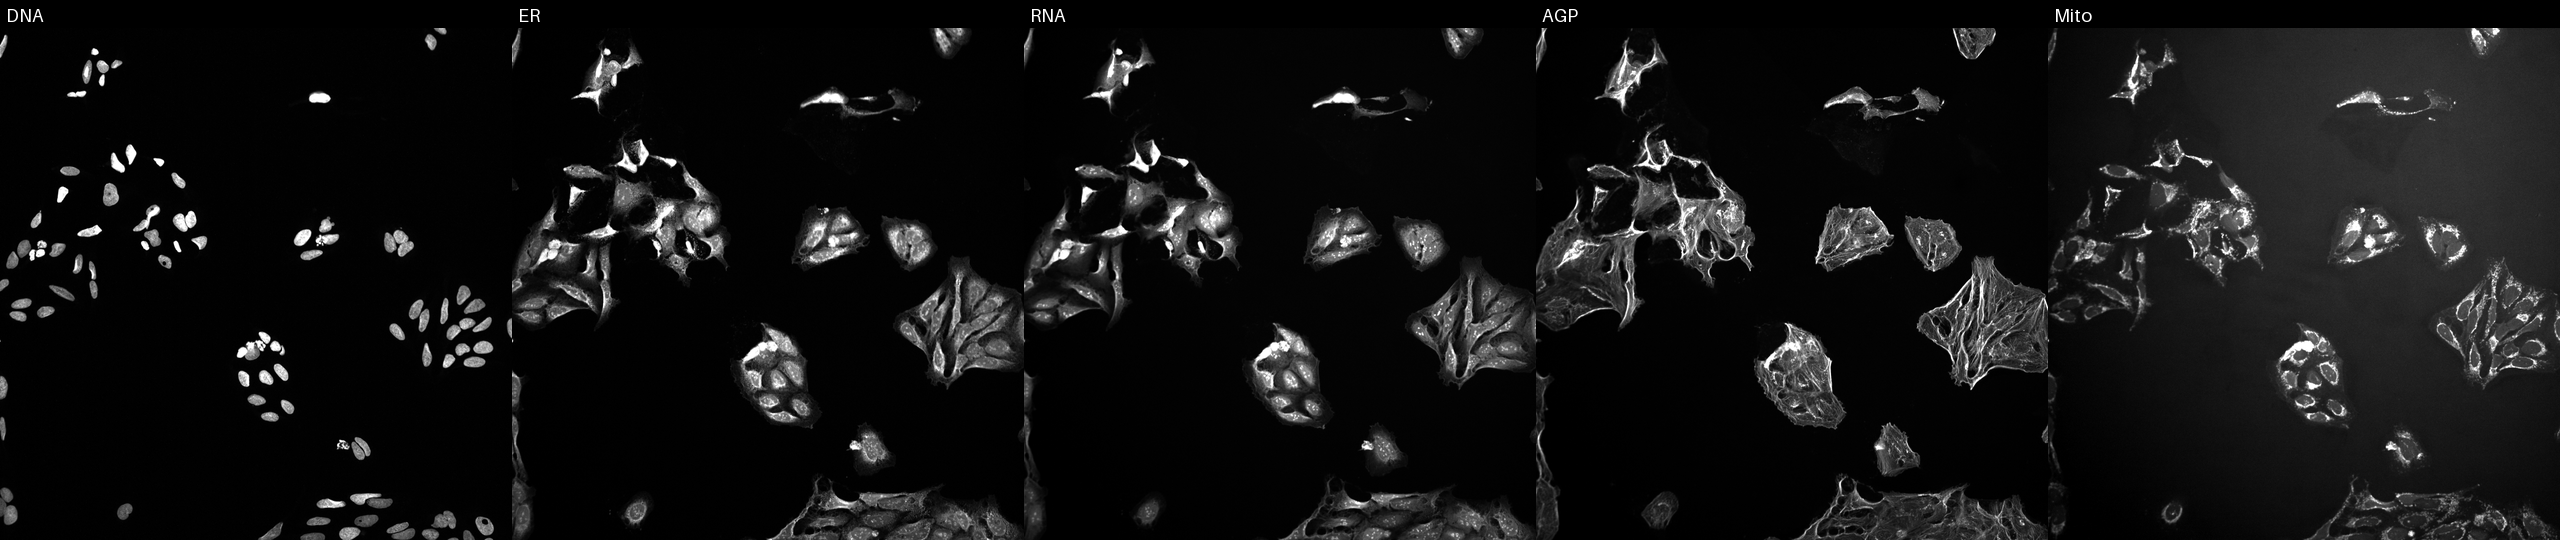
Five-channel Cell Painting image of U2OS cells exposed to a small-molecule compound. Panels show, left to right, DNA (nuclei); ER (endoplasmic reticulum); RNA (nucleoli and cytoplasmic RNA); AGP (actin cytoskeleton, Golgi, and plasma membrane); Mito (mitochondria).